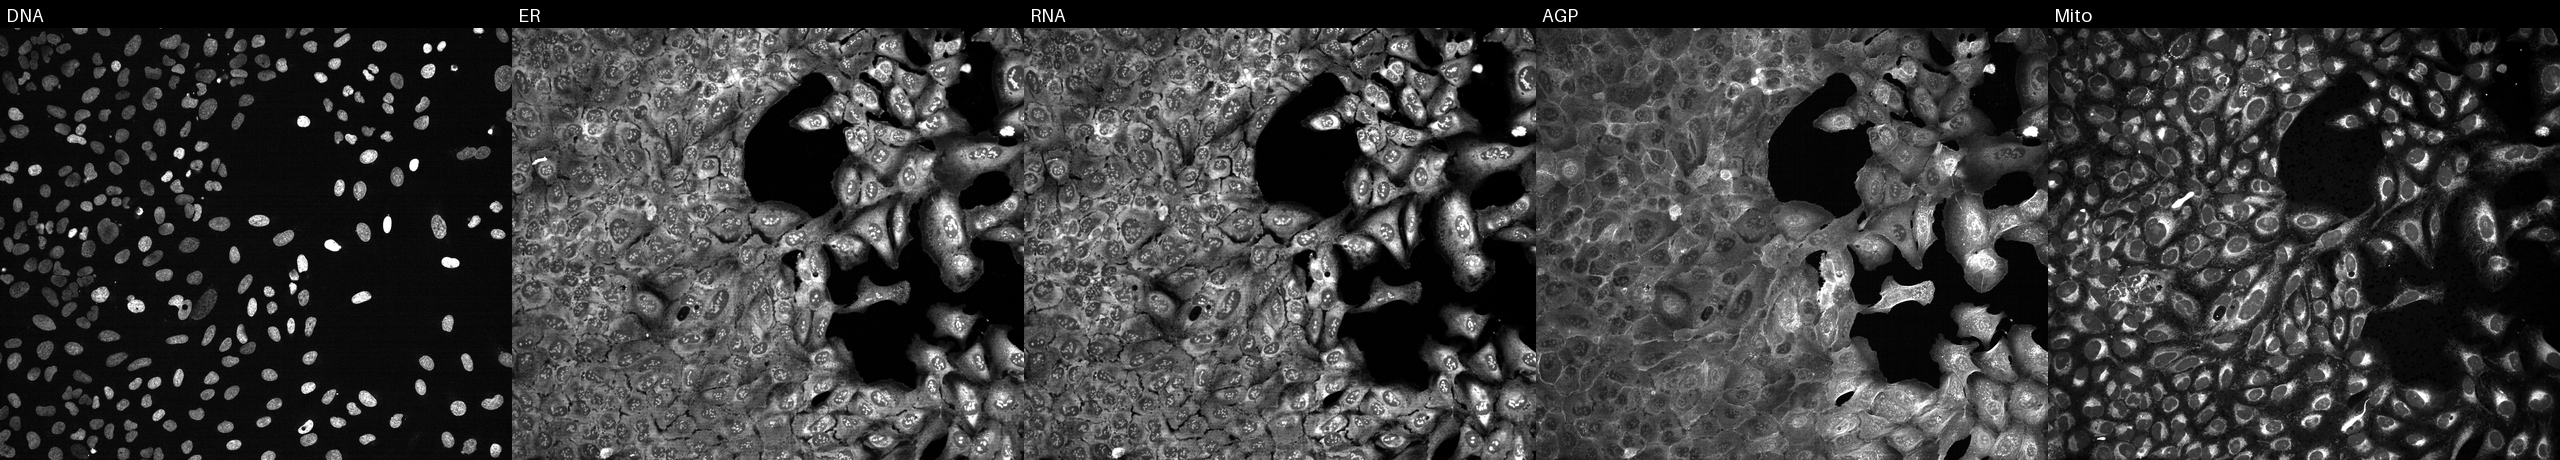
This image strip shows the five Cell Painting channels for a single field of U2OS cells following CRISPR knockout of POLE (JUMP id JCP2022_805327). Panels show, left to right, DNA (nuclei); ER (endoplasmic reticulum); RNA (nucleoli and cytoplasmic RNA); AGP (actin cytoskeleton, Golgi, and plasma membrane); Mito (mitochondria).